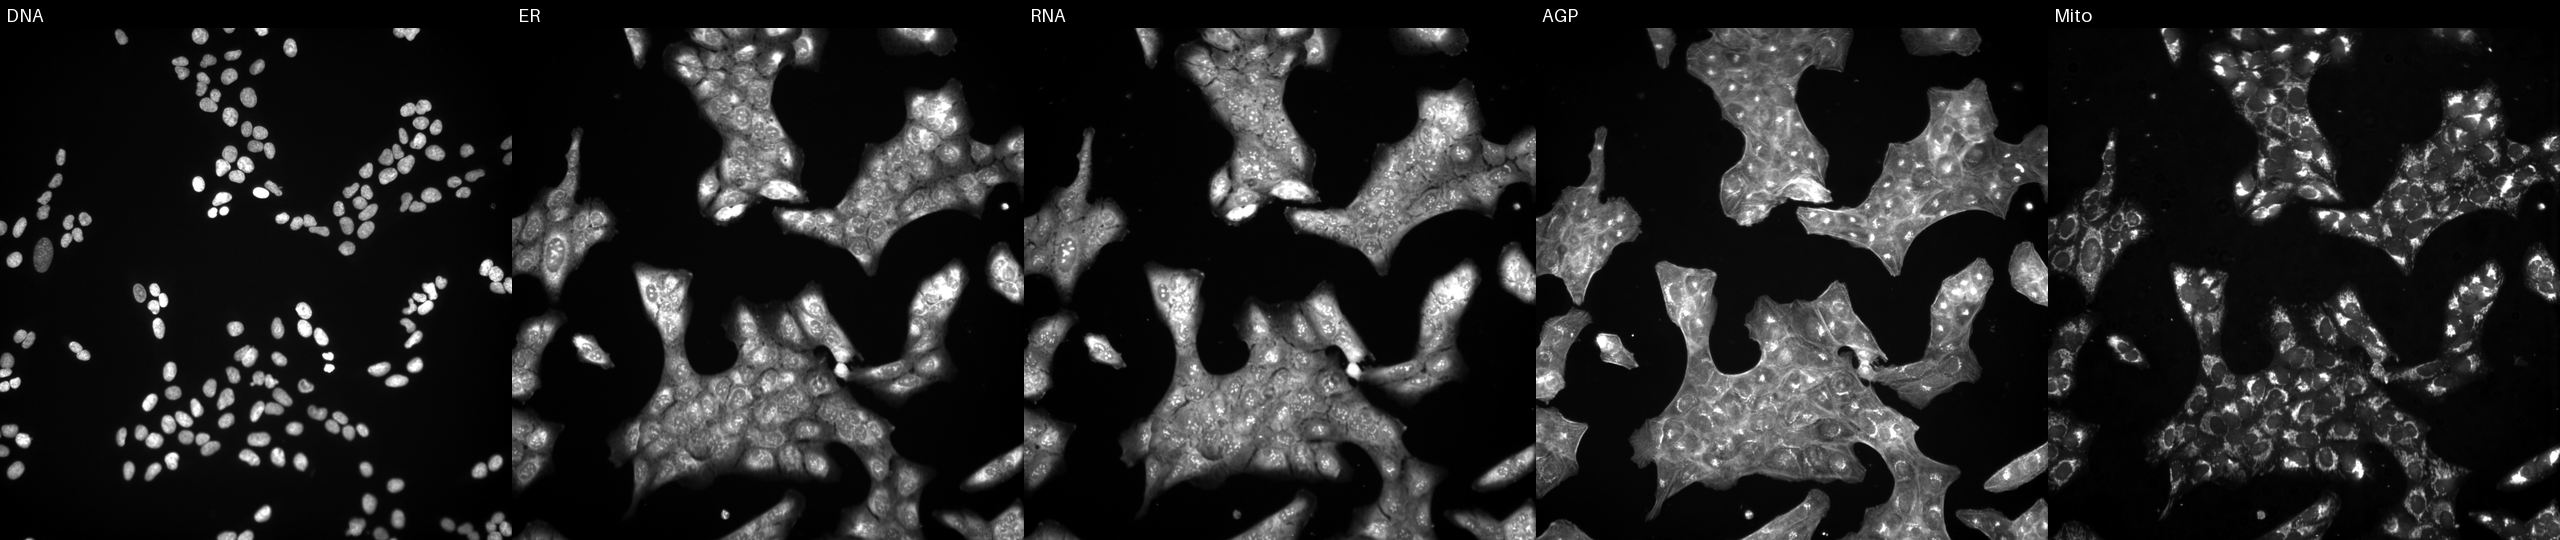
Five-channel Cell Painting image of U2OS cells exposed to a small-molecule compound. The five panels, left to right, show DNA, ER, RNA, AGP, and Mito.